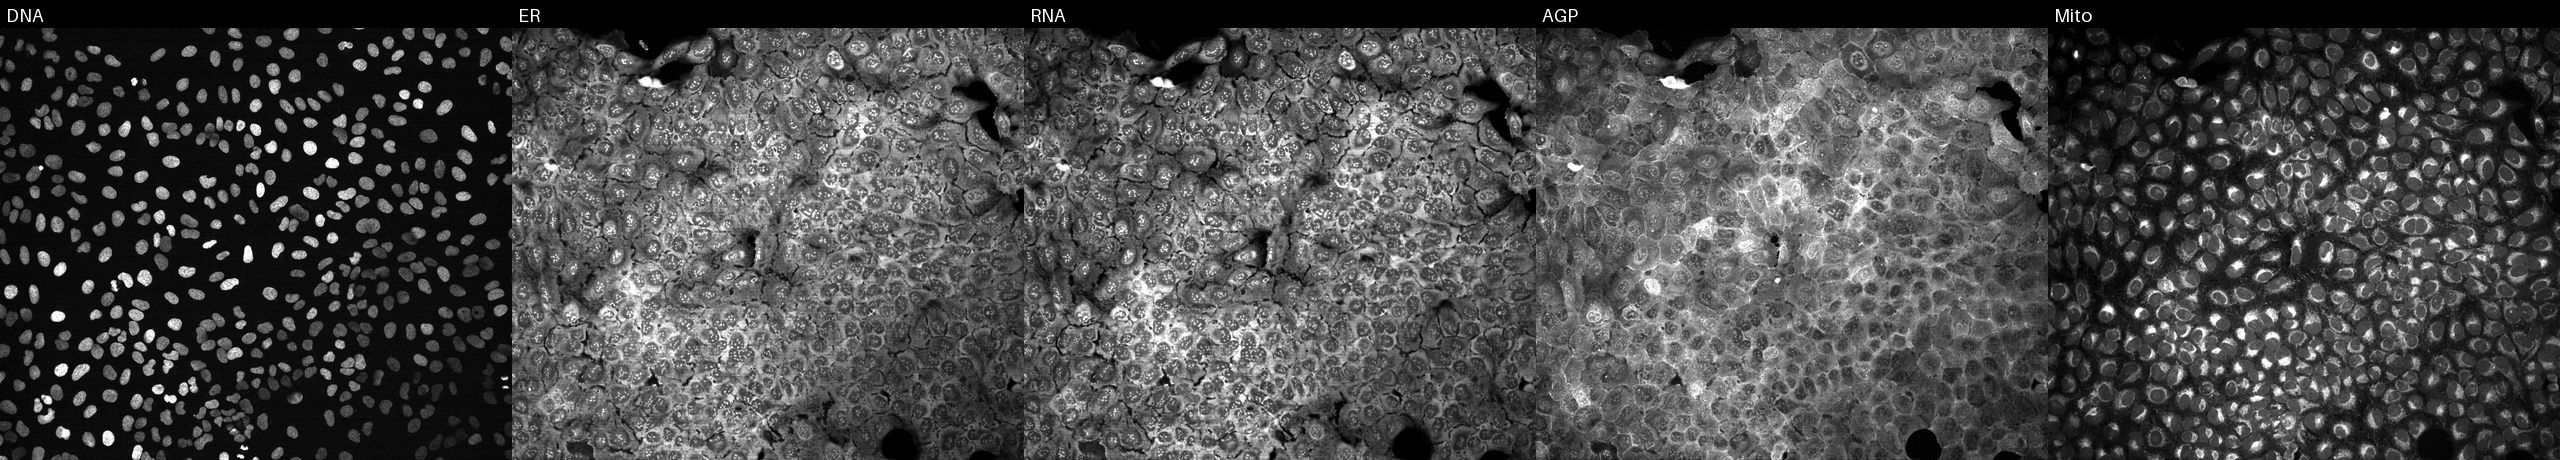
U2OS cells, Cell Painting assay, with no CRISPR guide (negative control). Panels show, left to right, DNA, ER, RNA, AGP, and Mito. Each panel is percentile-stretched 16-bit fluorescence.